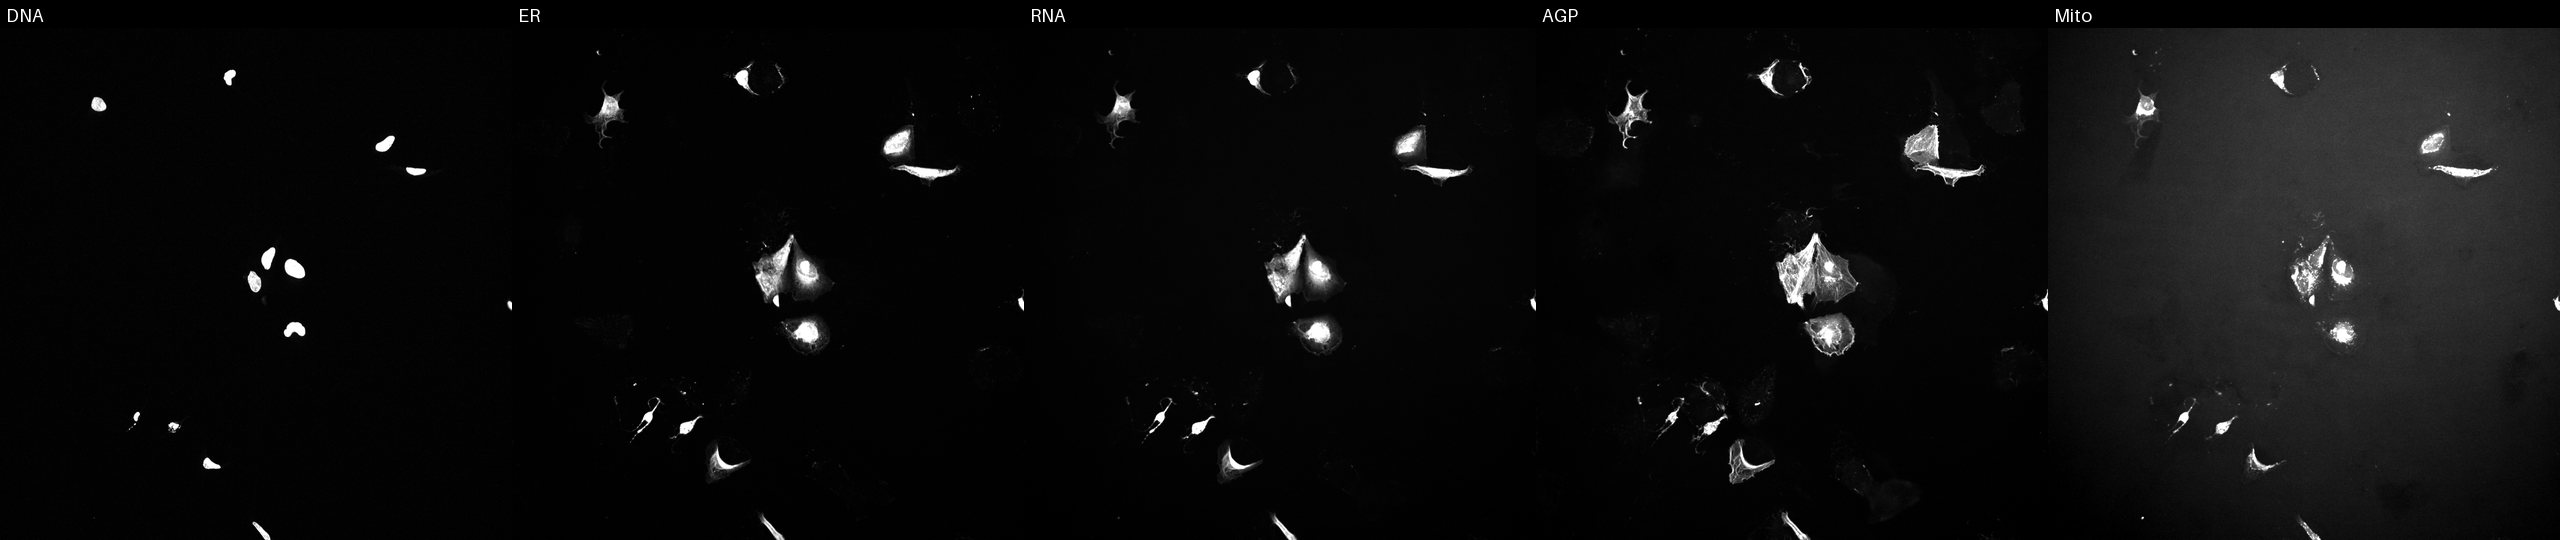
U2OS cells, Cell Painting assay, exposed to a small-molecule compound (InChIKey AYCPARAPKDAOEN-UHFFFAOYSA-N) (JUMP id JCP2022_004587). From left to right: DNA (nuclei); ER (endoplasmic reticulum); RNA (nucleoli and cytoplasmic RNA); AGP (actin cytoskeleton, Golgi, and plasma membrane); Mito (mitochondria). Each panel is percentile-stretched 16-bit fluorescence. Source 10, plate Dest210726-160150, well H08.